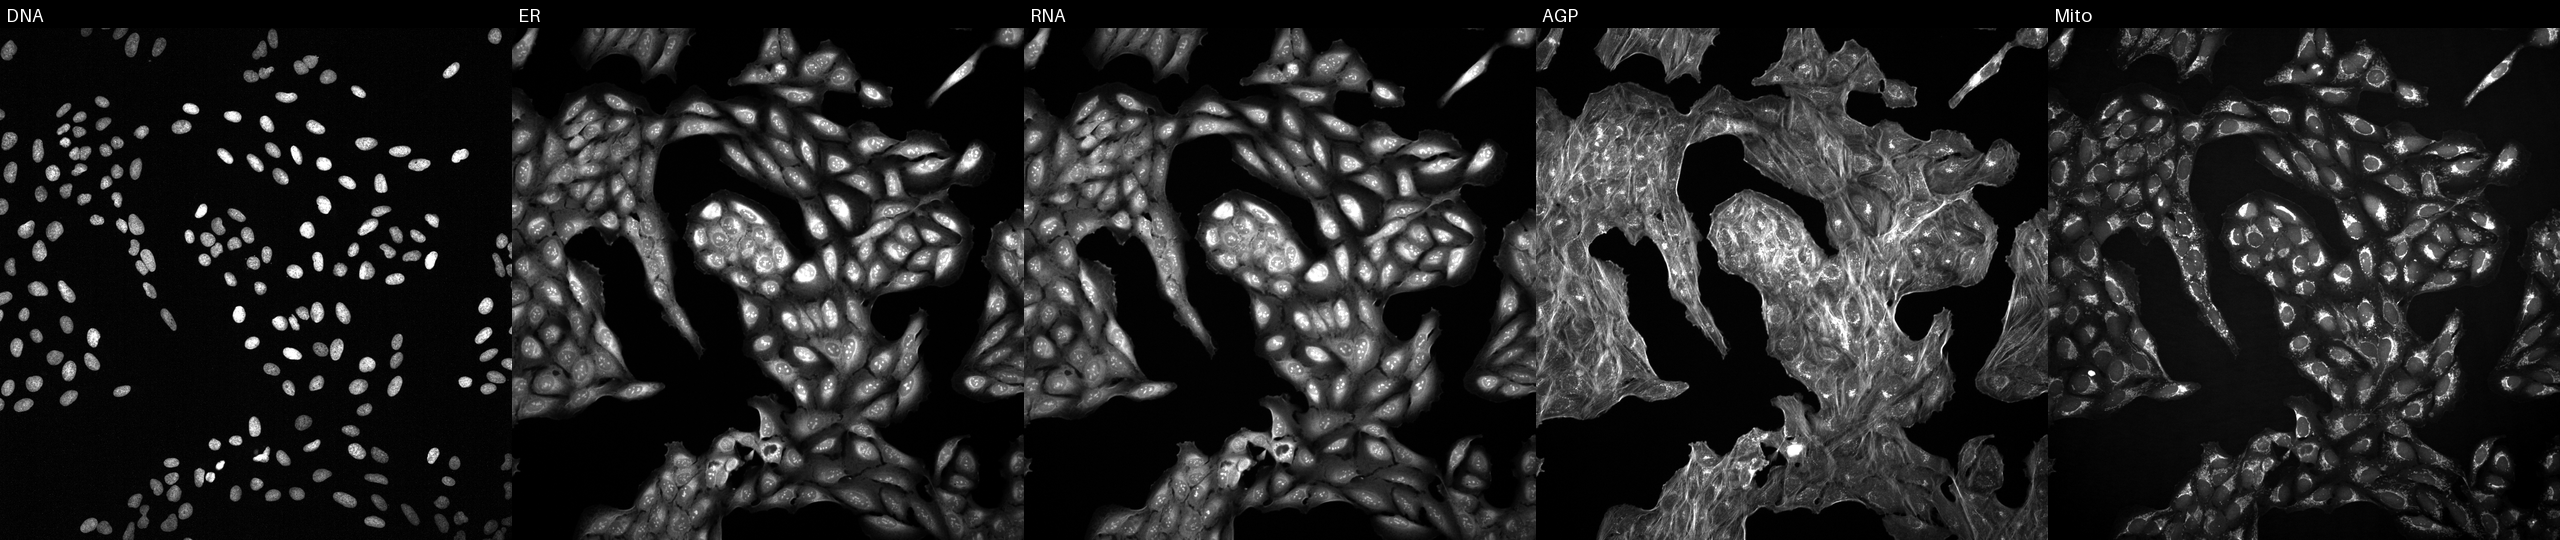
This image strip shows the five Cell Painting channels for a single field of U2OS cells exposed to a small-molecule compound (JUMP id JCP2022_044284). Panels show, left to right, DNA (nuclei); ER (endoplasmic reticulum); RNA (nucleoli and cytoplasmic RNA); AGP (actin cytoskeleton, Golgi, and plasma membrane); Mito (mitochondria).